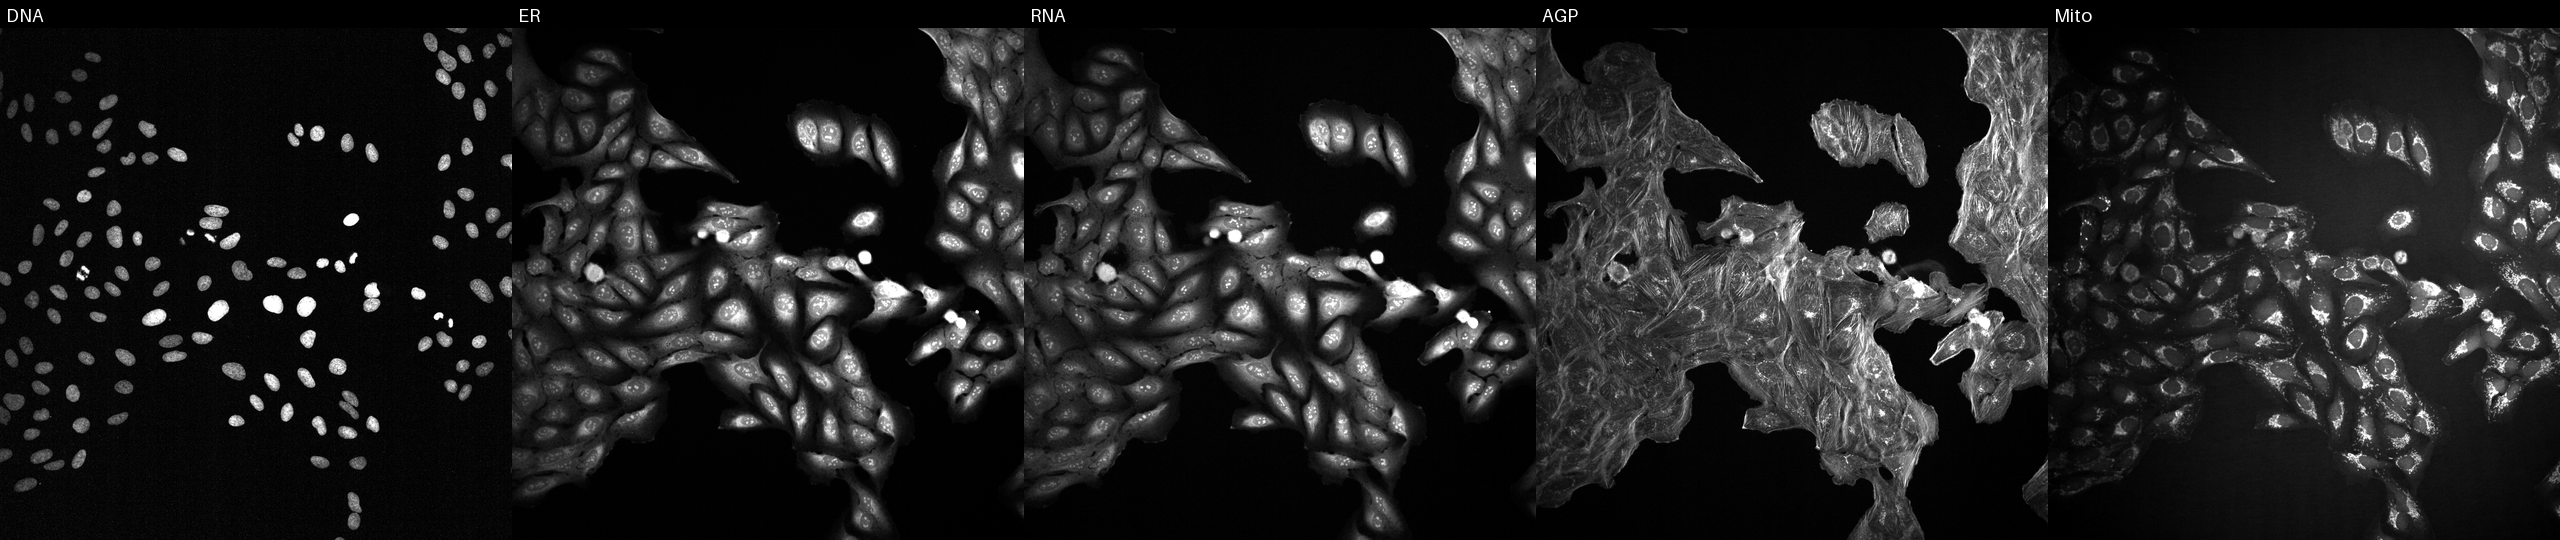
U2OS cells, Cell Painting assay, treated with DMSO vehicle only (negative control). From left to right: DNA, ER, RNA, AGP, and Mito. Each panel is percentile-stretched 16-bit fluorescence.